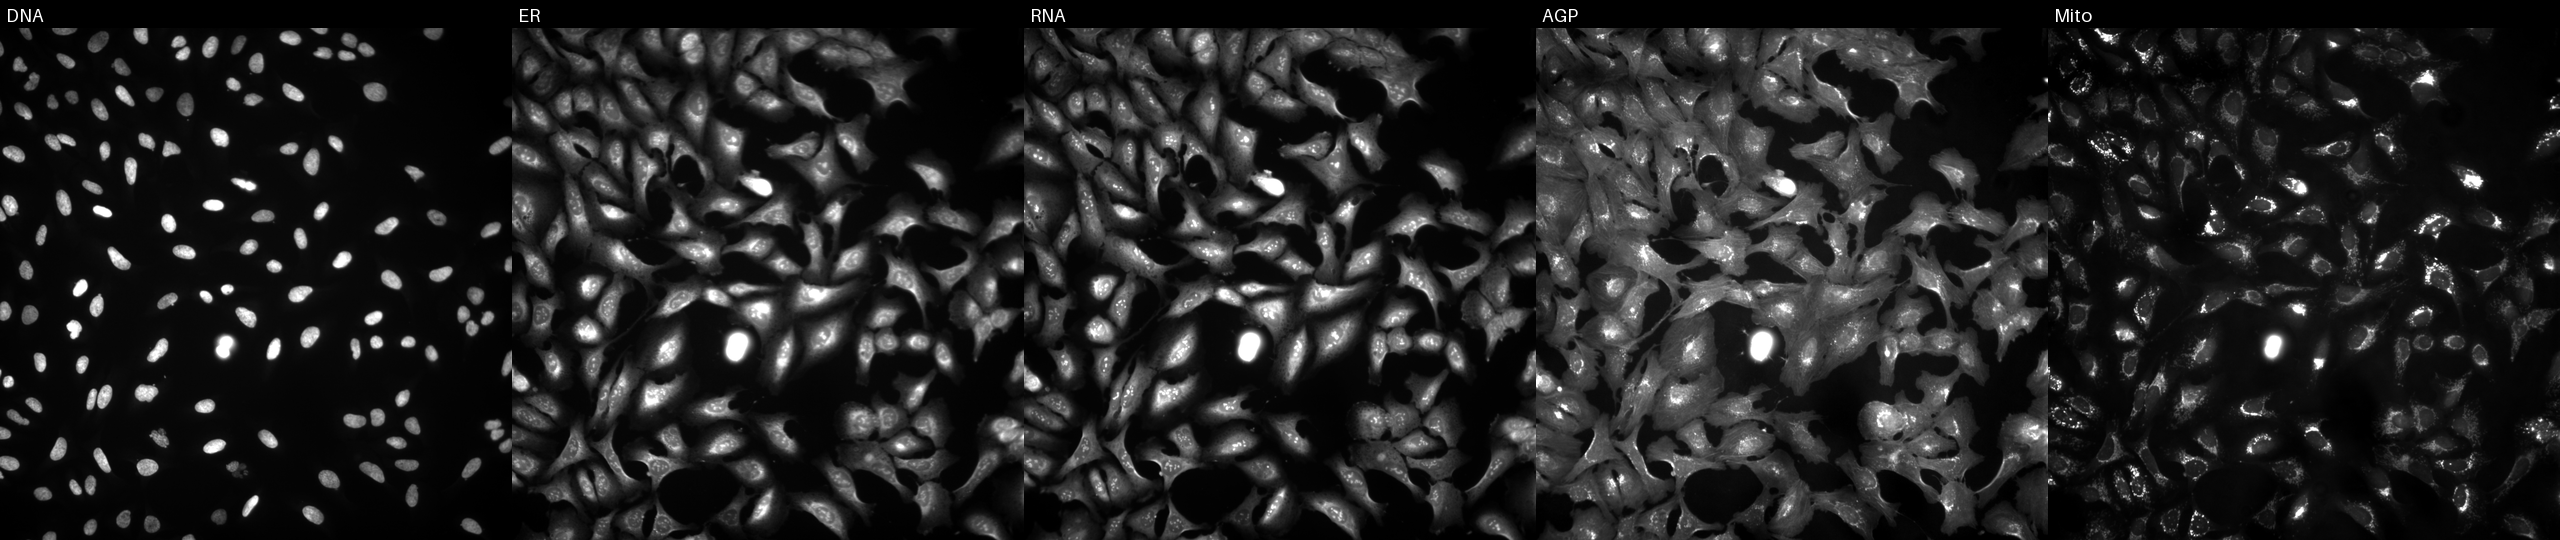
U2OS cells, Cell Painting assay, transduced with an ORF construct for MIPEP. Channels (left→right): DNA (nuclei); ER (endoplasmic reticulum); RNA (nucleoli and cytoplasmic RNA); AGP (actin cytoskeleton, Golgi, and plasma membrane); Mito (mitochondria). Each panel is percentile-stretched 16-bit fluorescence.